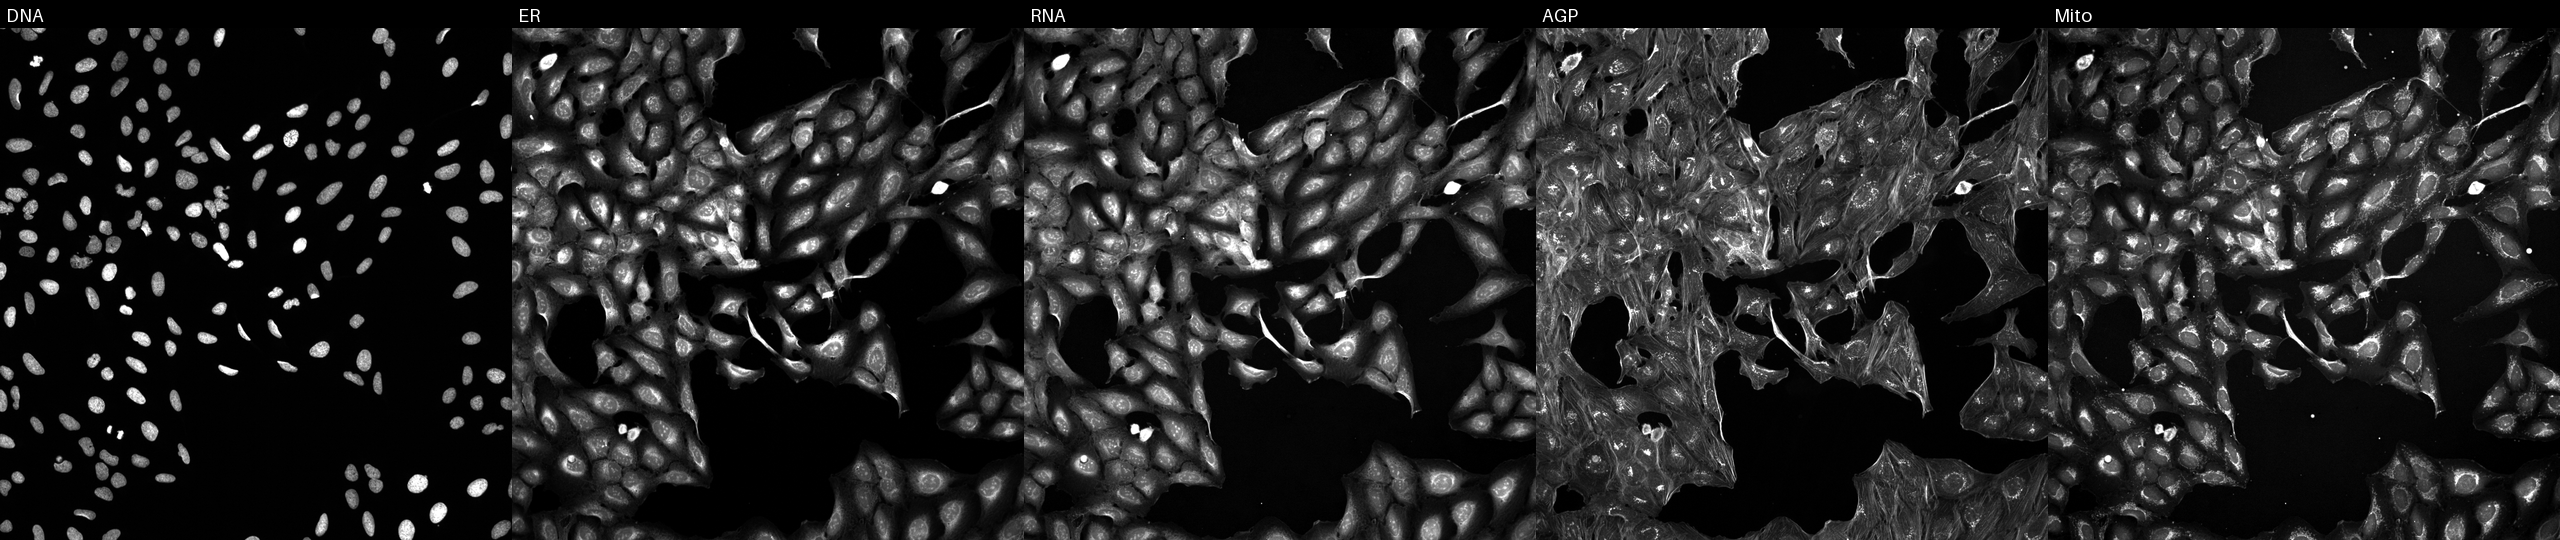
Five-channel Cell Painting image of U2OS cells exposed to a small-molecule compound (InChIKey AZYDQCGCBQYFSE-UHFFFAOYSA-N) [SMILES: CC(C)C(C(=O)N=c1[nH]ccs1)c1ccc(Cl)cc1]. Channels (left→right): DNA, ER, RNA, AGP, and Mito. Source 5, plate ACPJUM032, well A13.